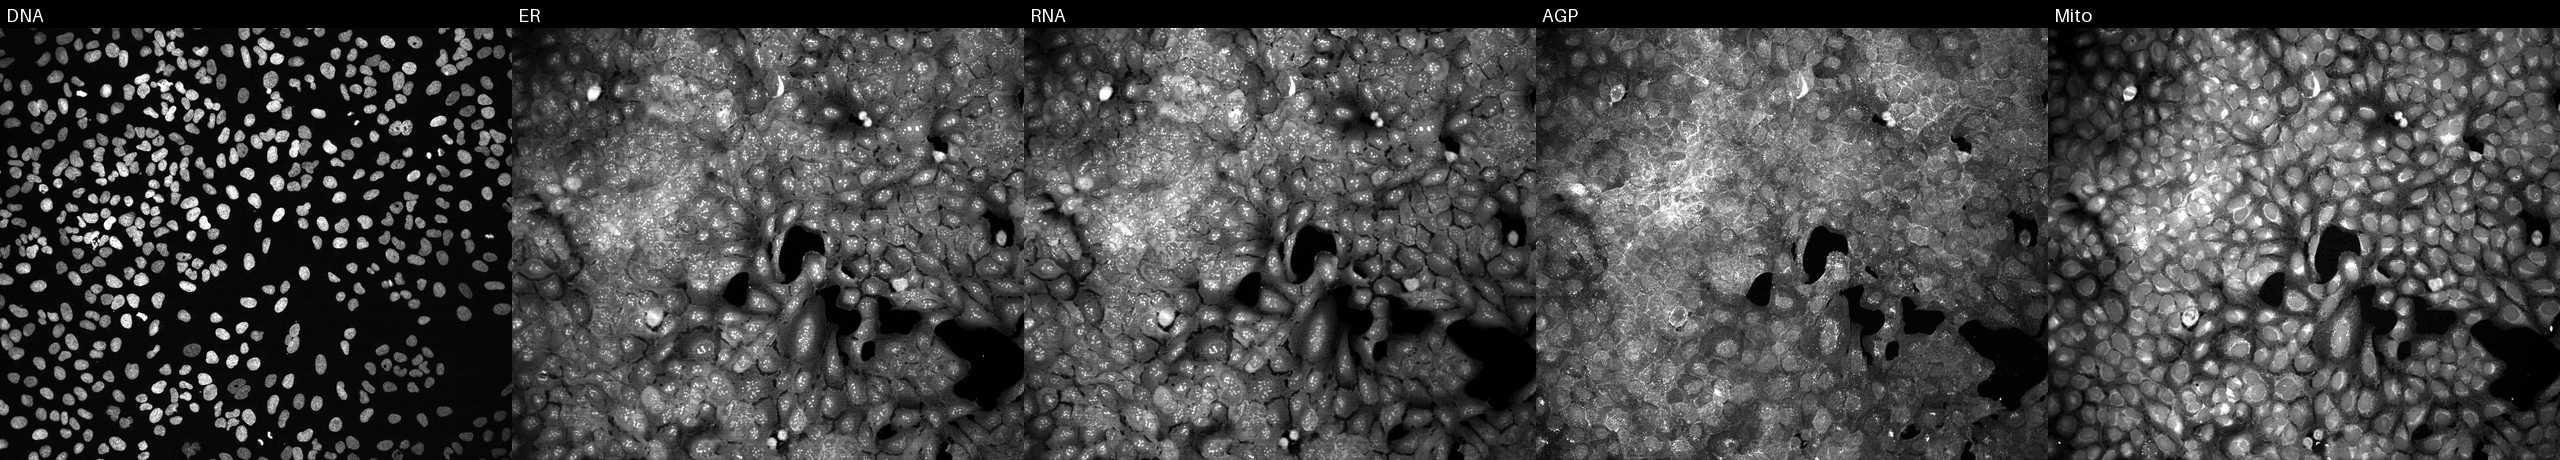
From left to right: DNA, ER, RNA, AGP, and Mito. U2OS osteosarcoma cells with a non-targeting CRISPR guide (negative control) (JUMP id JCP2022_800002). Cell Painting assay, JUMP-CP dataset.